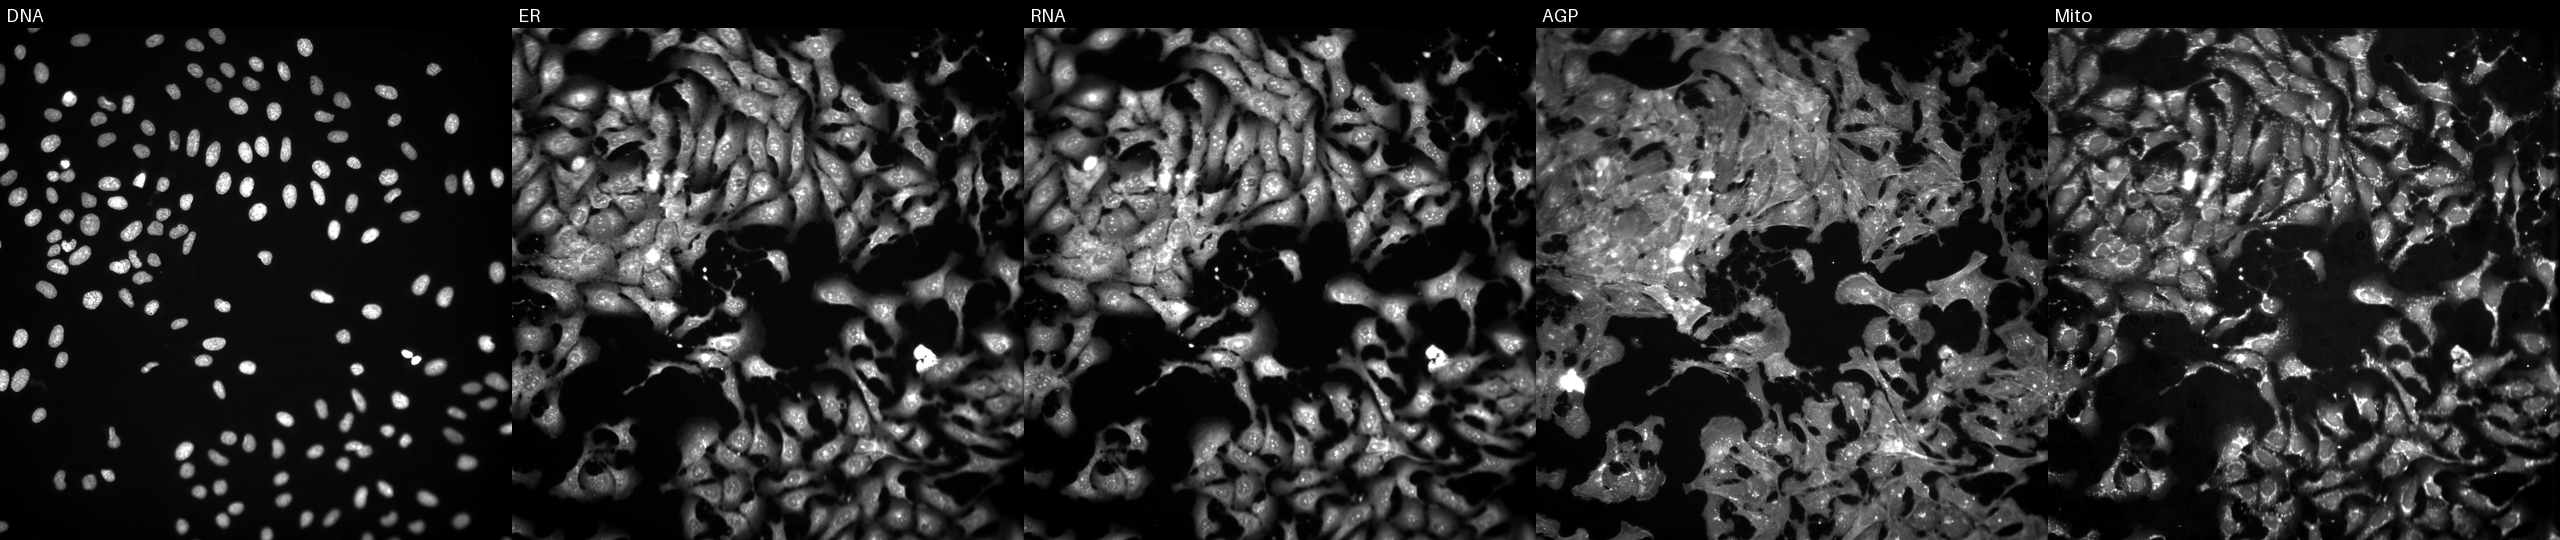
U2OS cells, Cell Painting assay, treated with FK-866 (positive-control compound) (JUMP id JCP2022_046054). Channels (left→right): DNA (nuclei); ER (endoplasmic reticulum); RNA (nucleoli and cytoplasmic RNA); AGP (actin cytoskeleton, Golgi, and plasma membrane); Mito (mitochondria). Each panel is percentile-stretched 16-bit fluorescence.